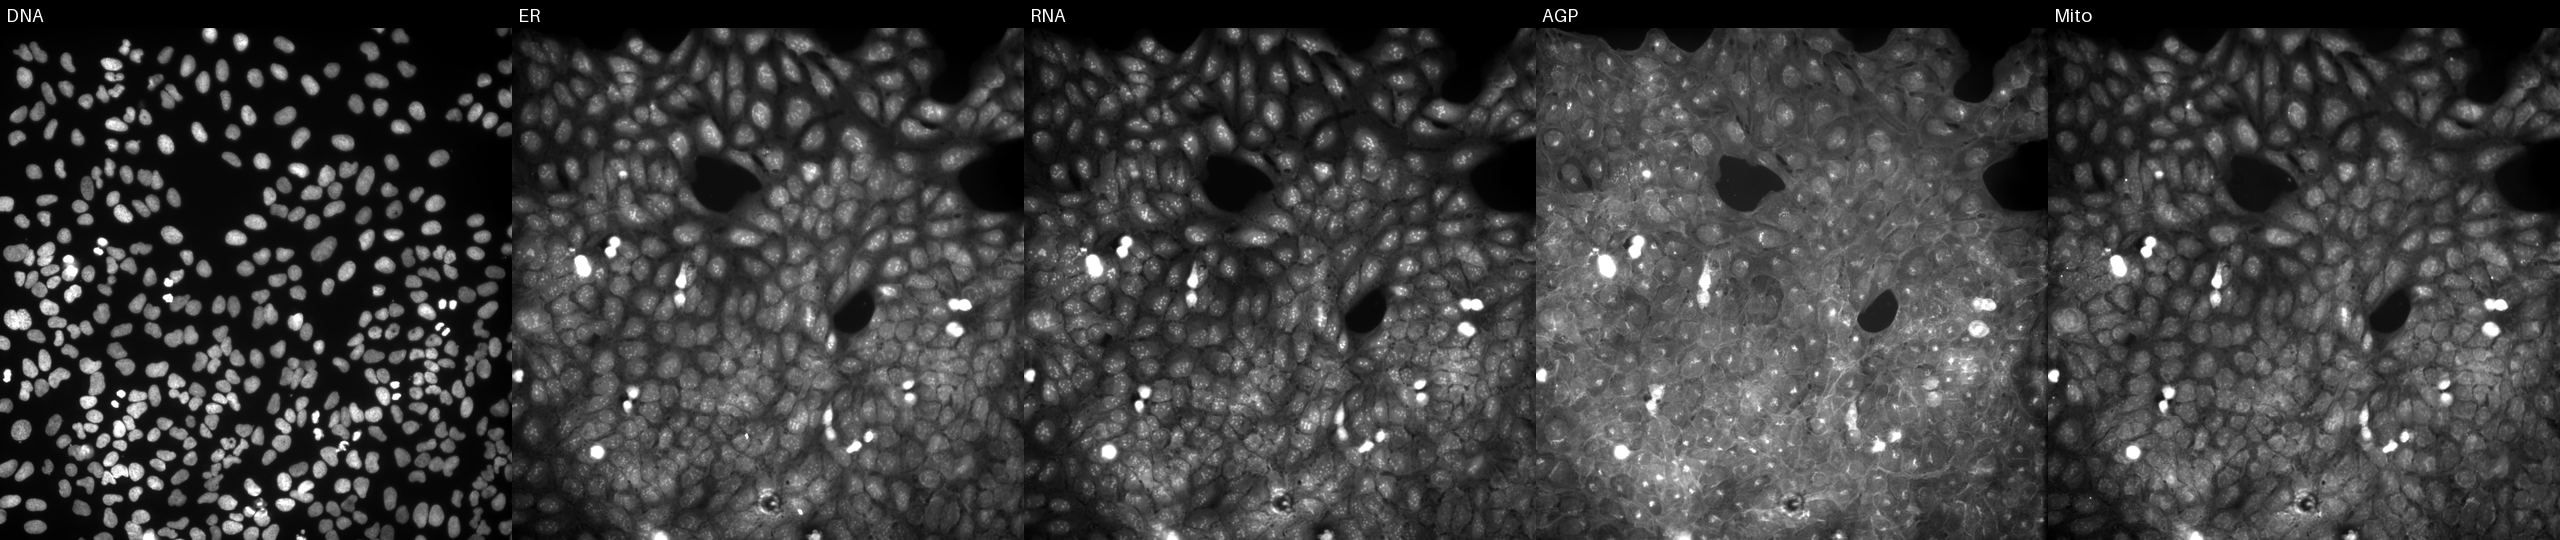
Five-channel Cell Painting image of U2OS cells exposed to a small-molecule compound (InChIKey OGPGXBDXAMQPKR-UHFFFAOYSA-N) (JUMP id JCP2022_063663). The five panels, left to right, show DNA, ER, RNA, AGP, and Mito.